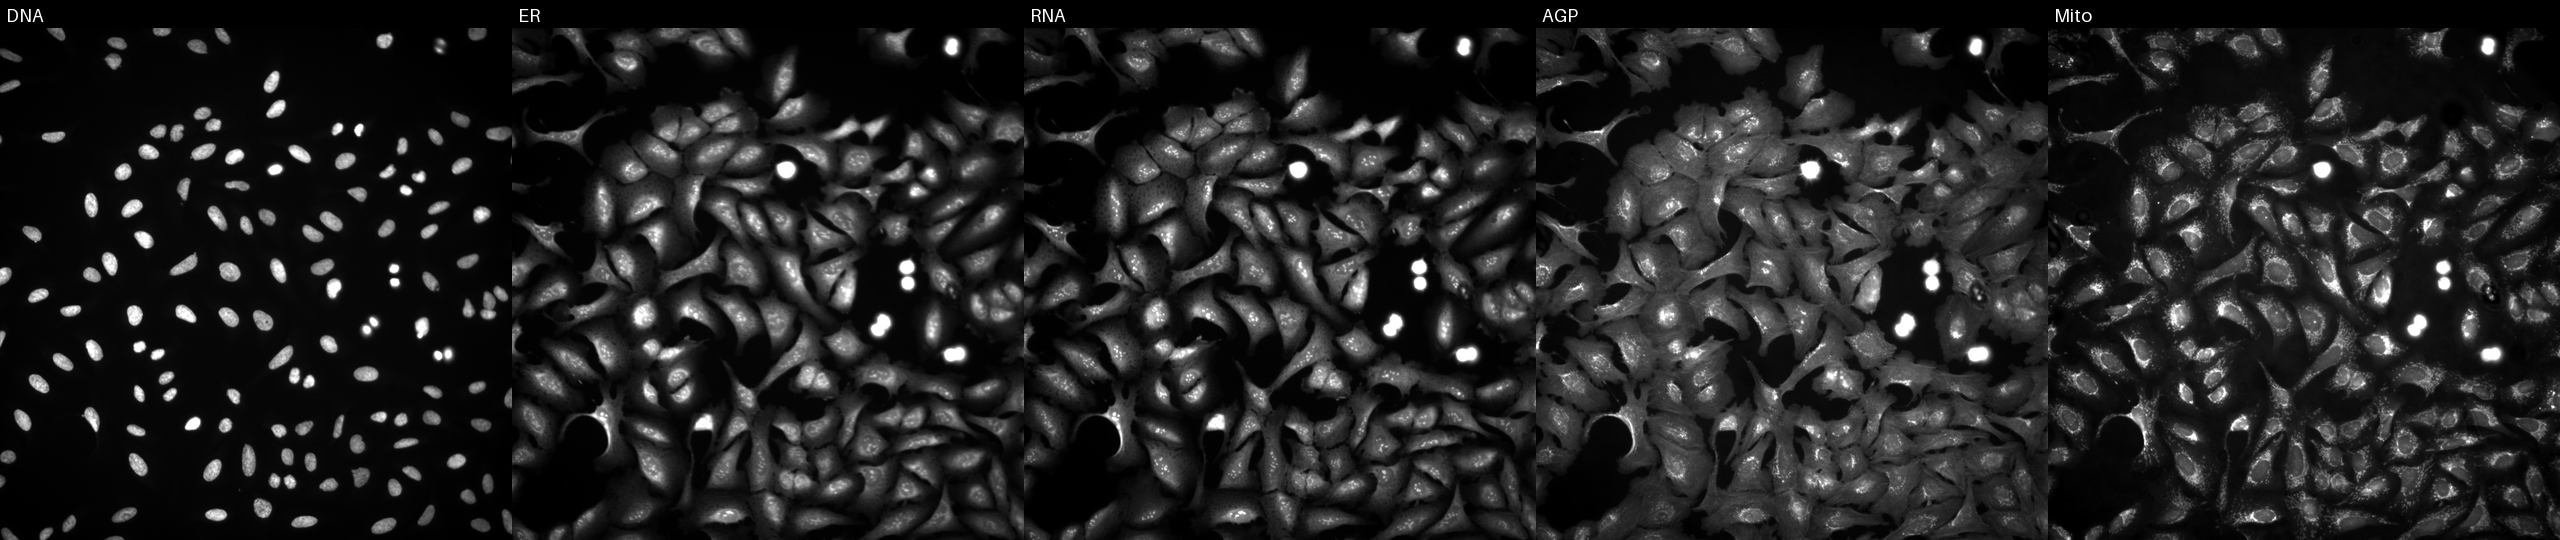
This image strip shows the five Cell Painting channels for a single field of U2OS cells overexpressing LUC7L3 via ORF transduction (JUMP id JCP2022_911202). Channels (left→right): Hoechst 33342, concanavalin A, SYTO 14, phalloidin and WGA, MitoTracker.